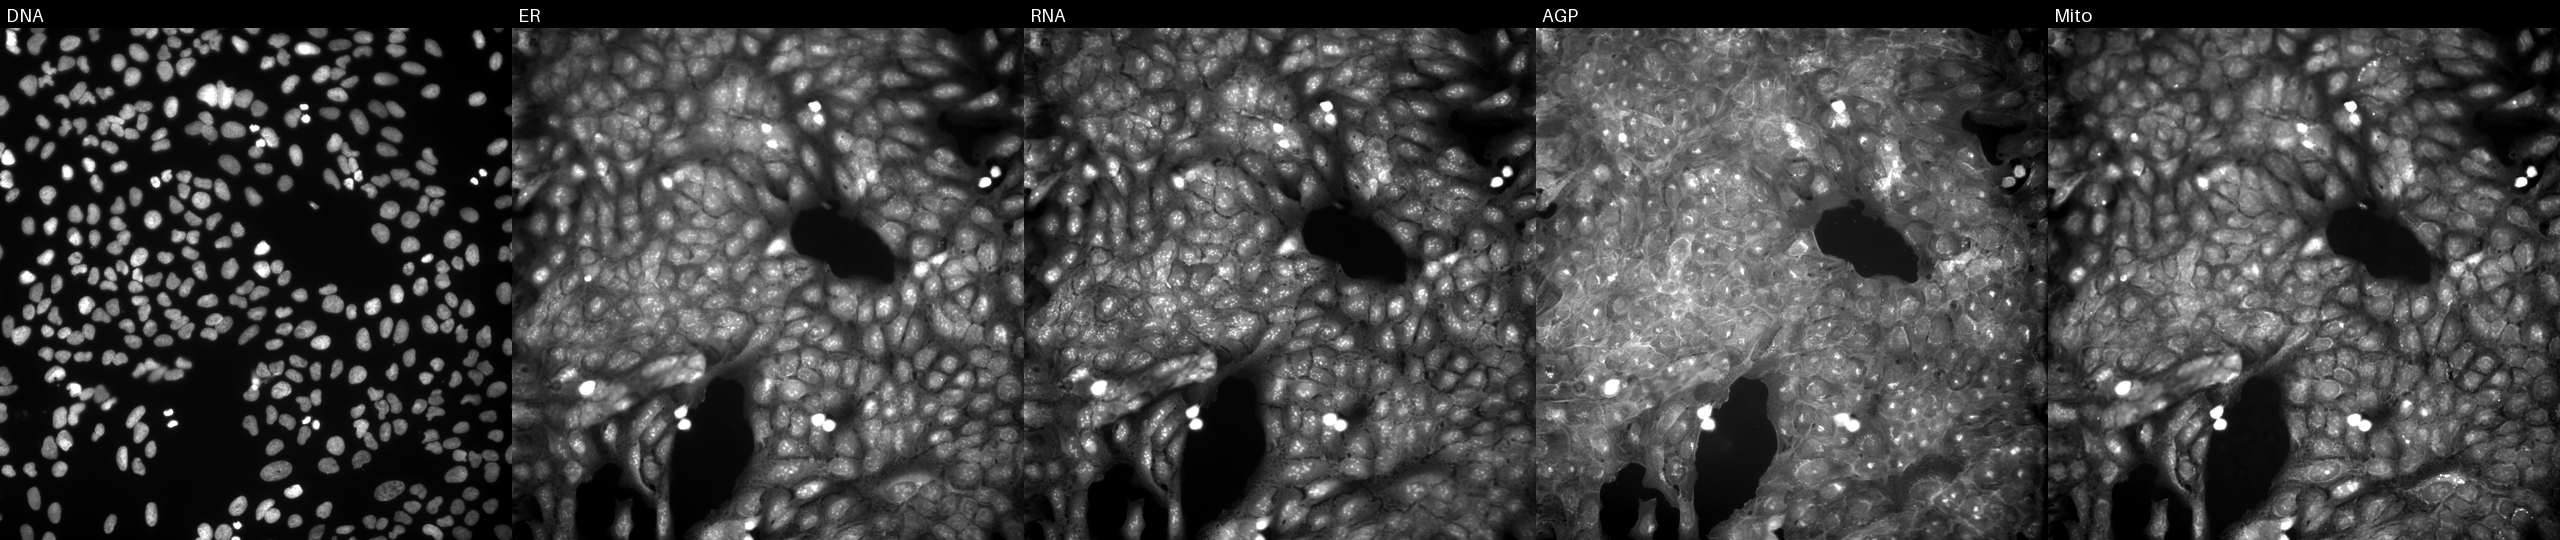
JUMP Cell Painting — COMPOUND plate. U2OS cells exposed to a small-molecule compound (InChIKey KQCLTRMGEJZLQR-UHFFFAOYSA-N) (JUMP id JCP2022_046269). Channels (left→right): DNA (nuclei); ER (endoplasmic reticulum); RNA (nucleoli and cytoplasmic RNA); AGP (actin cytoskeleton, Golgi, and plasma membrane); Mito (mitochondria).